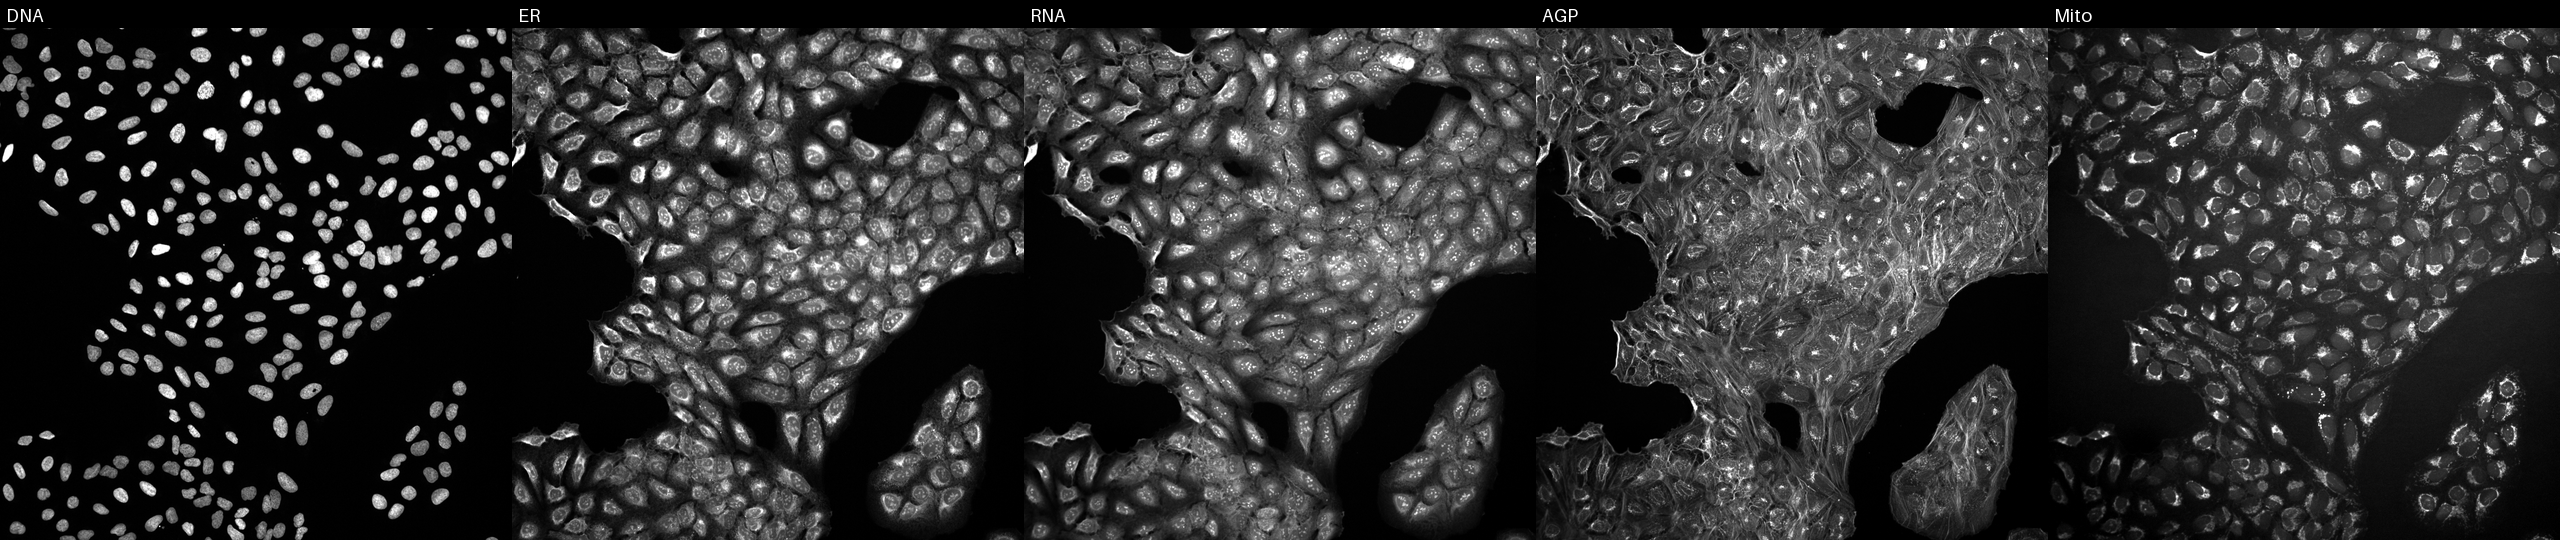
JUMP Cell Painting — COMPOUND plate. U2OS cells untreated (empty-well control) (JUMP id JCP2022_999999). Panels show, left to right, DNA (nuclei); ER (endoplasmic reticulum); RNA (nucleoli and cytoplasmic RNA); AGP (actin cytoskeleton, Golgi, and plasma membrane); Mito (mitochondria).